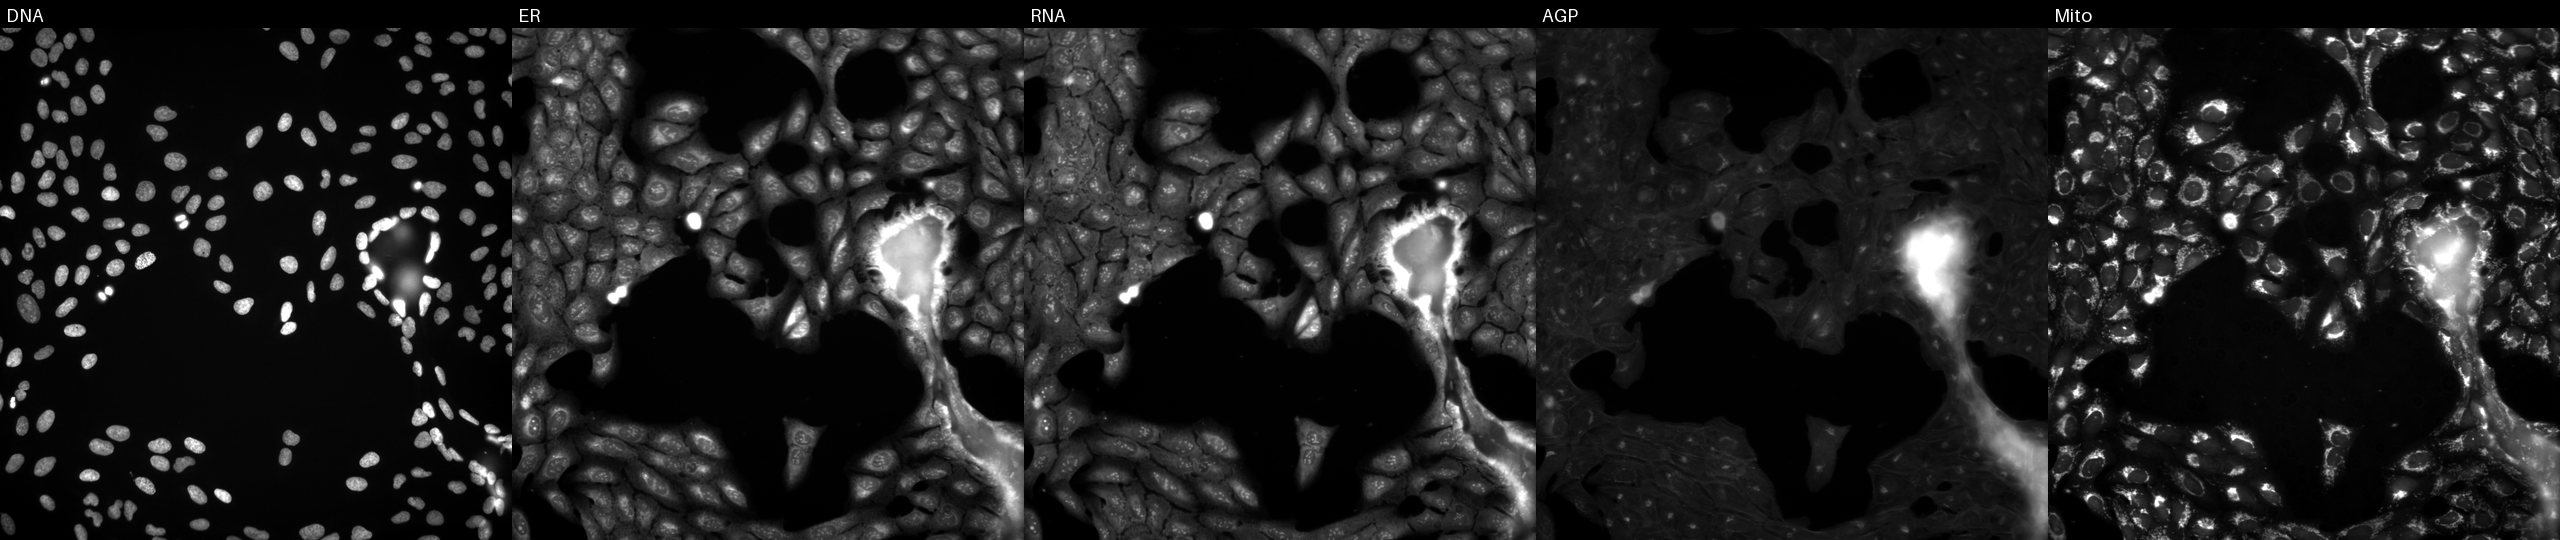
High-content fluorescence microscopy (Cell Painting). Cell line: U2OS. Perturbation: treated with a small-molecule compound (InChIKey QRLOQXYLLALZPB-UHFFFAOYSA-N) (JUMP id JCP2022_075422). From left to right: Hoechst 33342, concanavalin A, SYTO 14, phalloidin and WGA, MitoTracker.